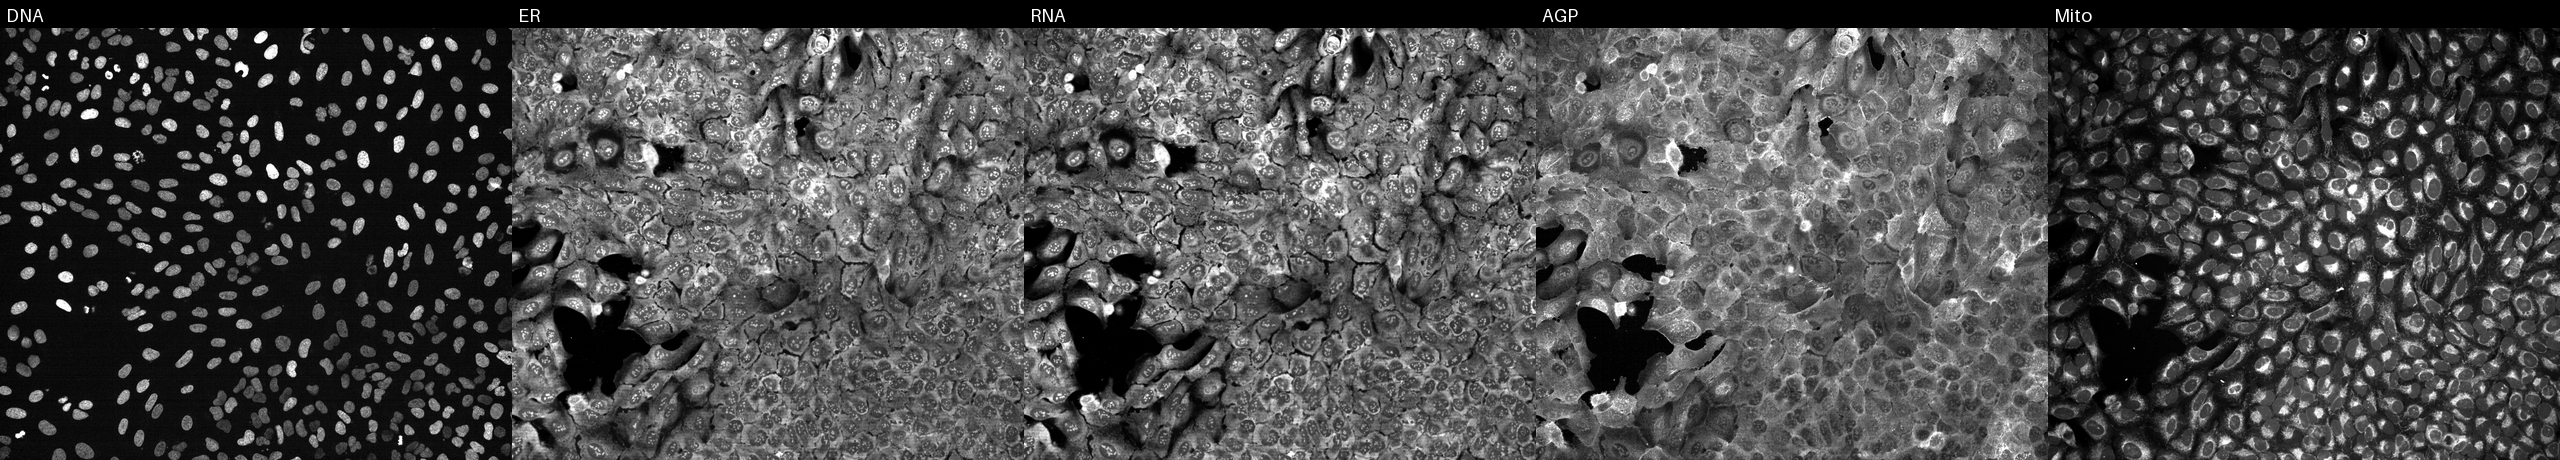
U2OS cells, Cell Painting assay, with DHRS11 knocked out by CRISPR. The five panels, left to right, show DNA, ER, RNA, AGP, and Mito. Each panel is percentile-stretched 16-bit fluorescence.